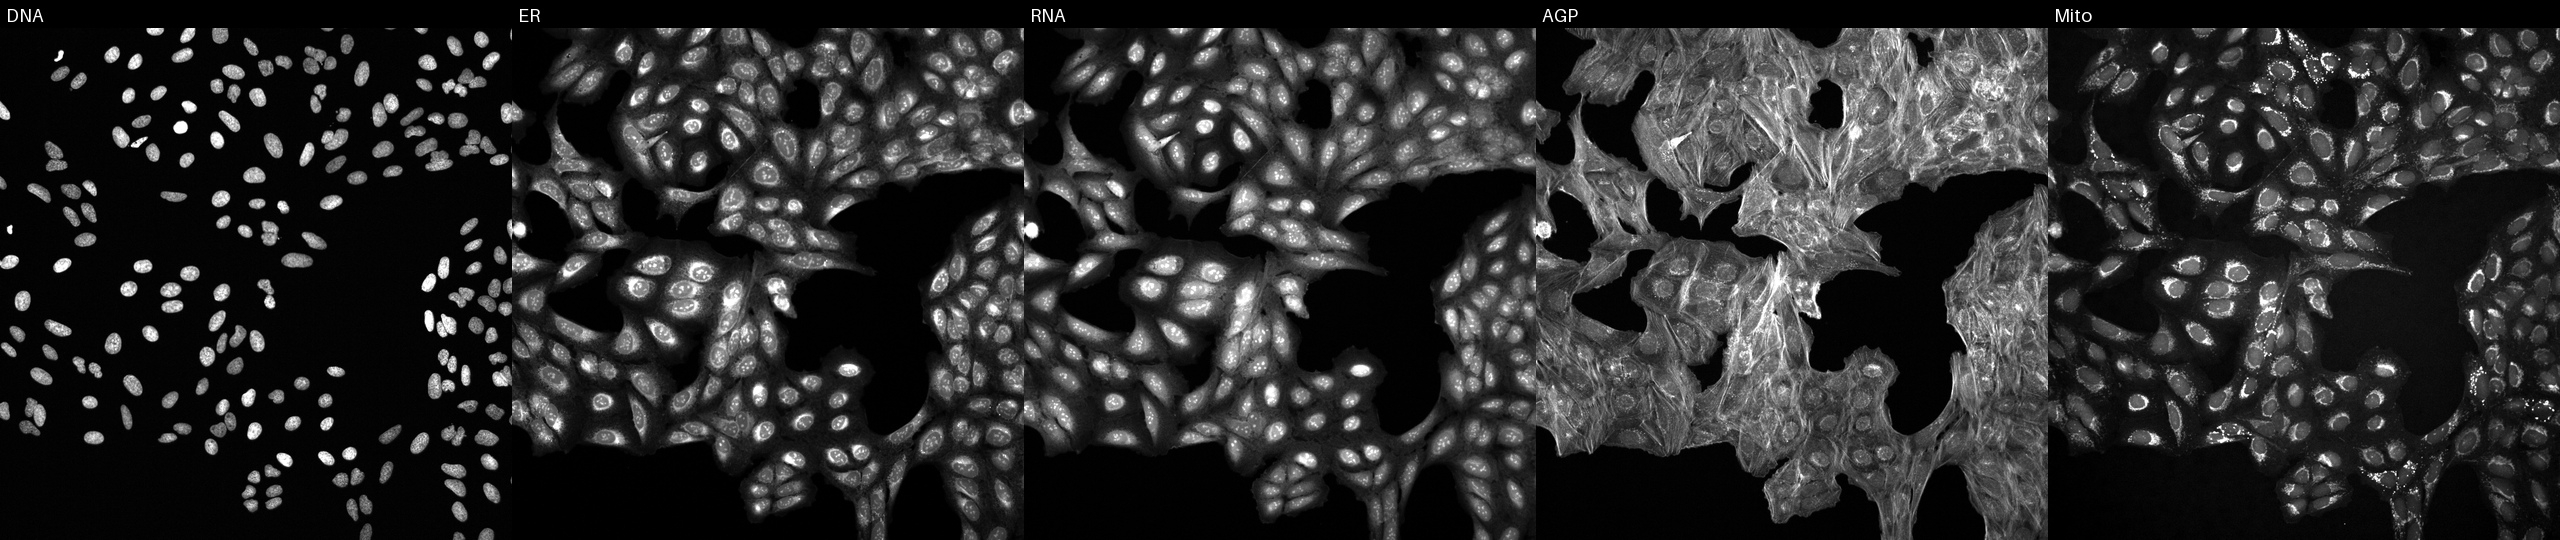
Five-channel Cell Painting image of U2OS cells treated with DMSO vehicle only (negative control) (JUMP id JCP2022_033924). Channels (left→right): DNA (nuclei); ER (endoplasmic reticulum); RNA (nucleoli and cytoplasmic RNA); AGP (actin cytoskeleton, Golgi, and plasma membrane); Mito (mitochondria). Source 6, plate 110000293083, well N23.